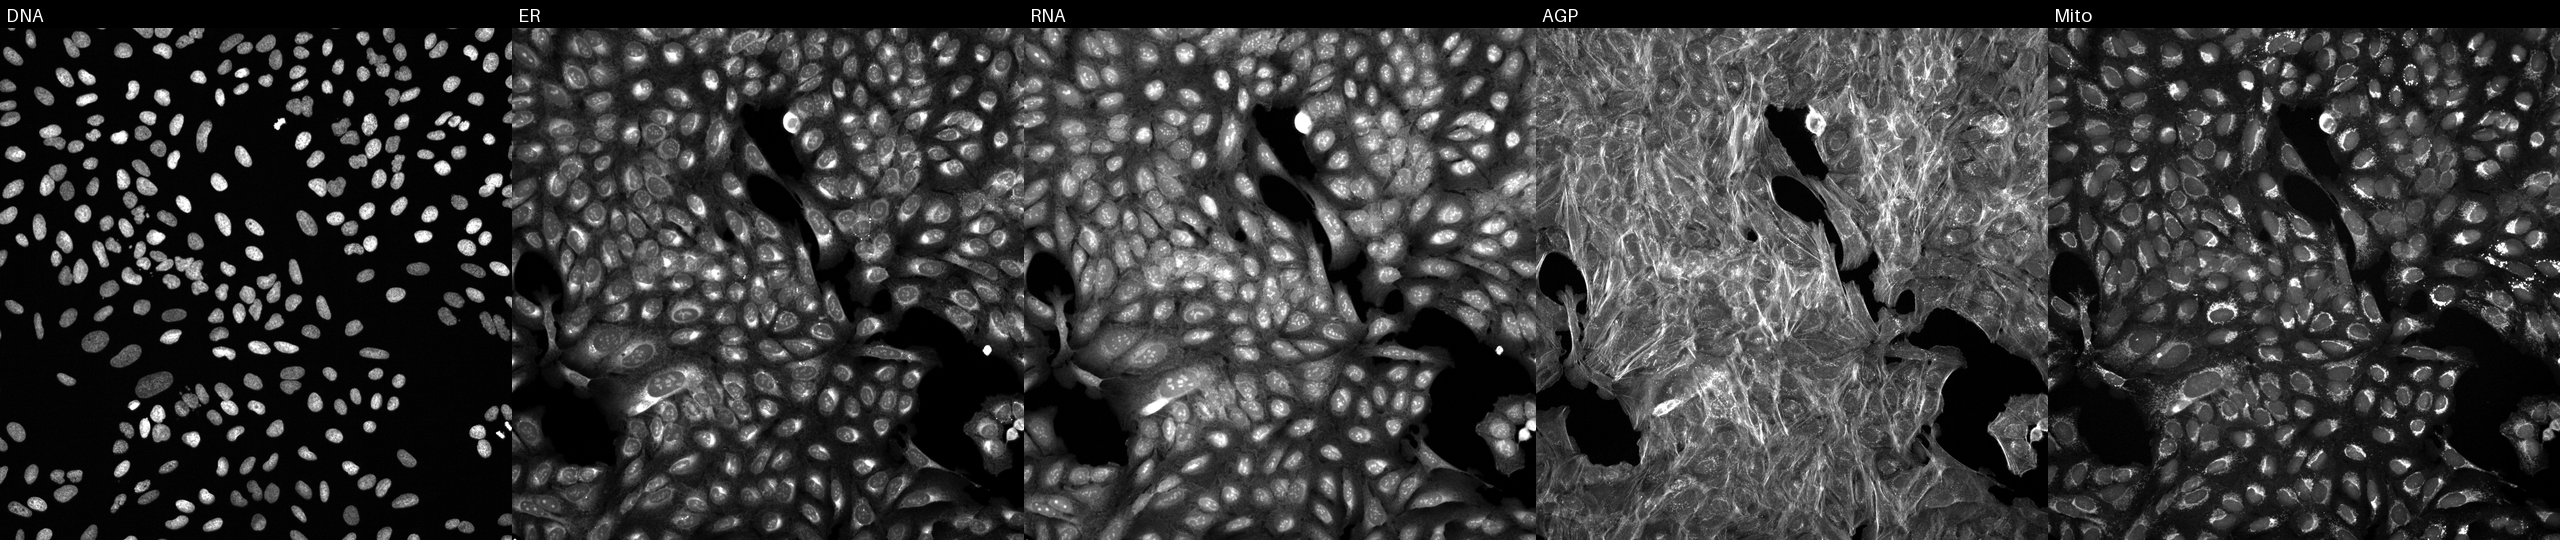
U2OS cells, Cell Painting assay, treated with a small-molecule compound (InChIKey QXKHYNVANLEOEG-UHFFFAOYSA-N) (JUMP id JCP2022_076523). The five panels, left to right, show DNA, ER, RNA, AGP, and Mito. Each panel is percentile-stretched 16-bit fluorescence.